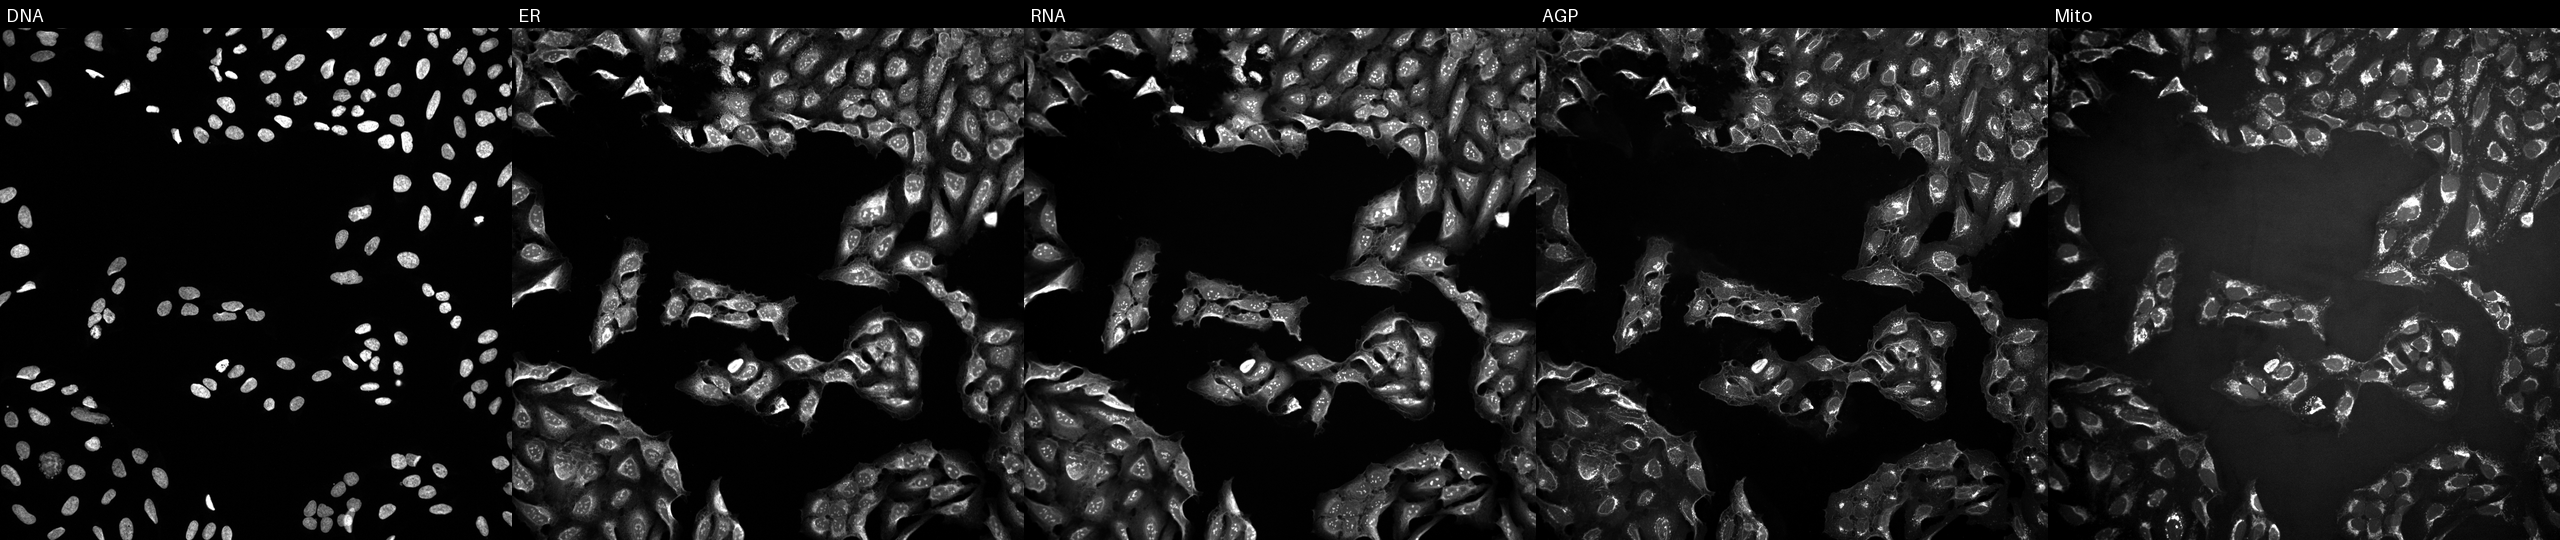
Five-channel Cell Painting image of U2OS cells exposed to a small-molecule compound (InChIKey KSCFJBIXMNOVSH-UHFFFAOYSA-N) [SMILES: Cn1c(=O)c2c(ncn2CC(O)CO)n(C)c1=O] (JUMP id JCP2022_046649). The five panels, left to right, show Hoechst 33342, concanavalin A, SYTO 14, phalloidin and WGA, MitoTracker. Source 10, plate Dest210803-153958, well N13.